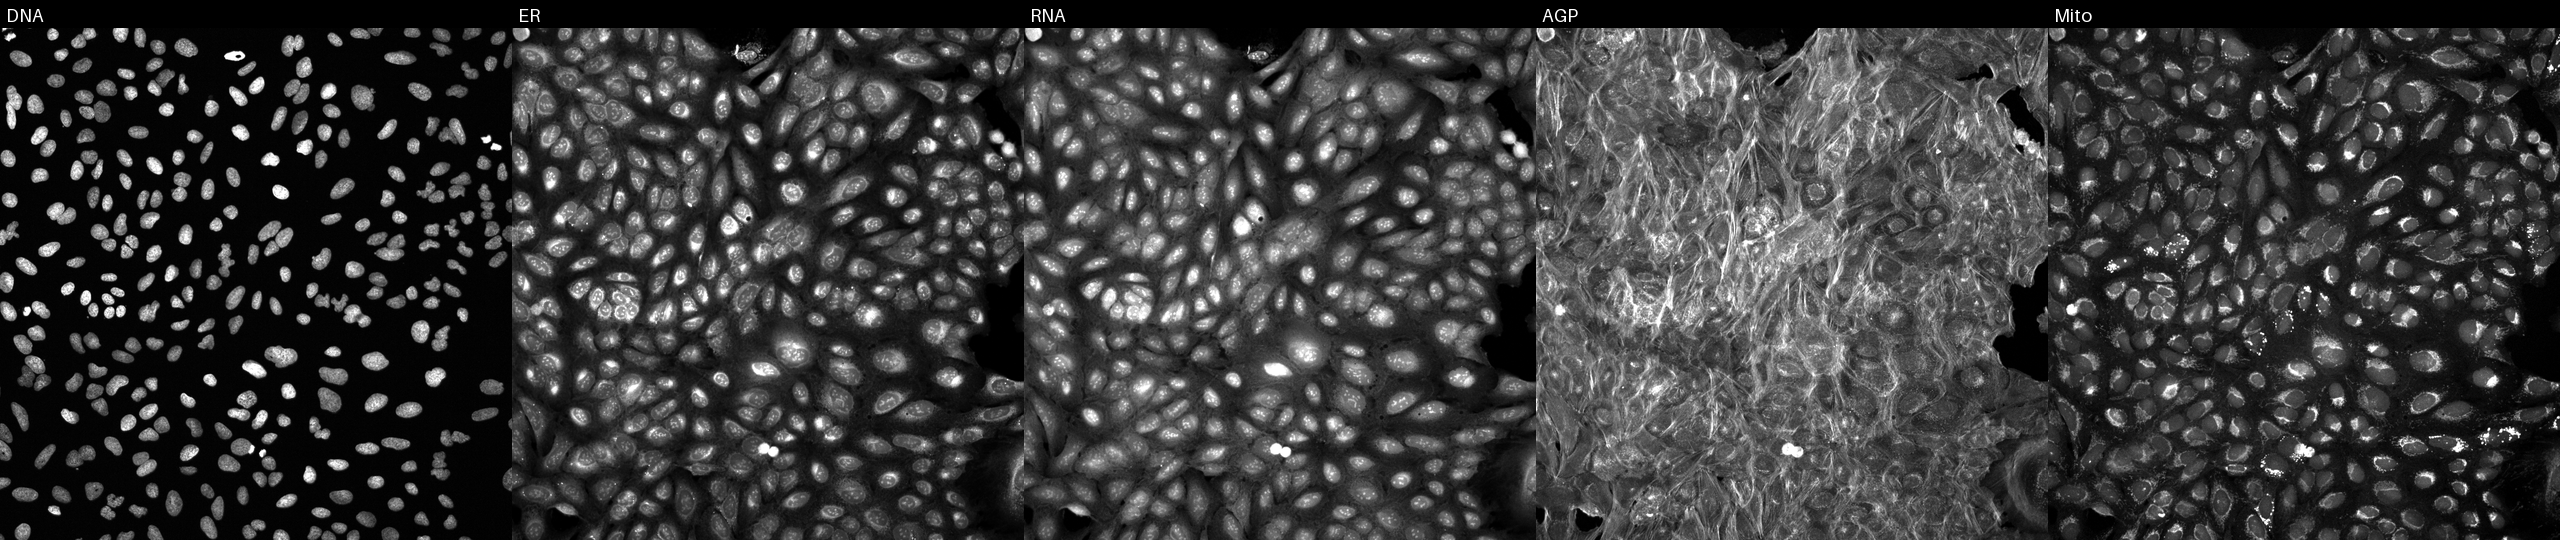
This image strip shows the five Cell Painting channels for a single field of U2OS cells exposed to DMSO alone as a negative control (JUMP id JCP2022_033924). From left to right: DNA, ER, RNA, AGP, and Mito. Source 6, plate 110000293093, well E08.